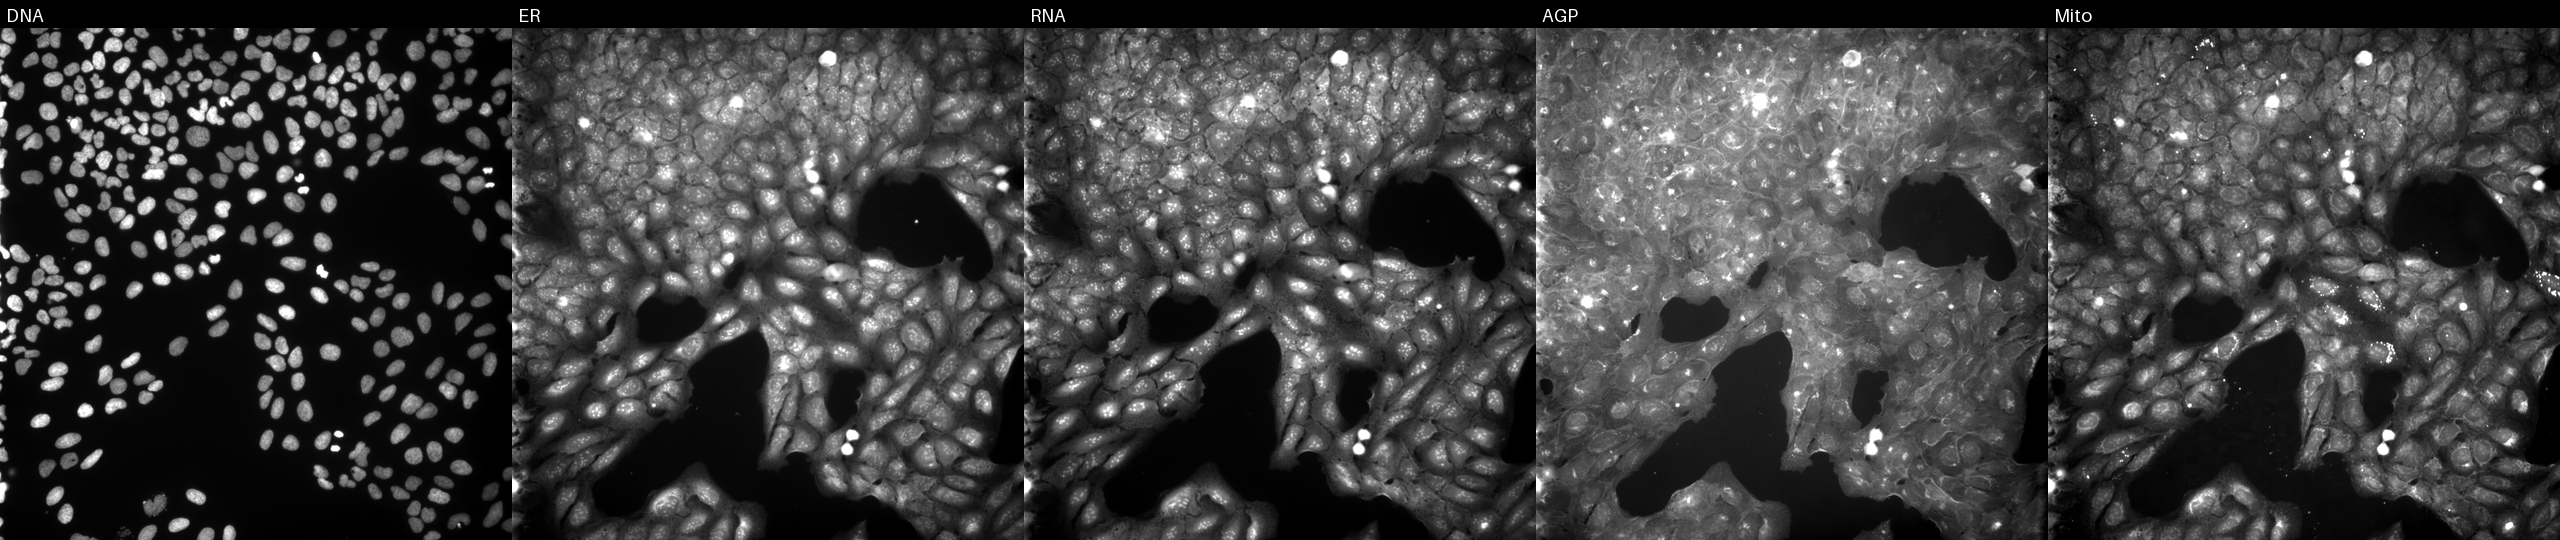
High-content fluorescence microscopy (Cell Painting). Cell line: U2OS. Perturbation: treated with aloxistatin (positive-control compound). Channels (left→right): DNA (nuclei); ER (endoplasmic reticulum); RNA (nucleoli and cytoplasmic RNA); AGP (actin cytoskeleton, Golgi, and plasma membrane); Mito (mitochondria).